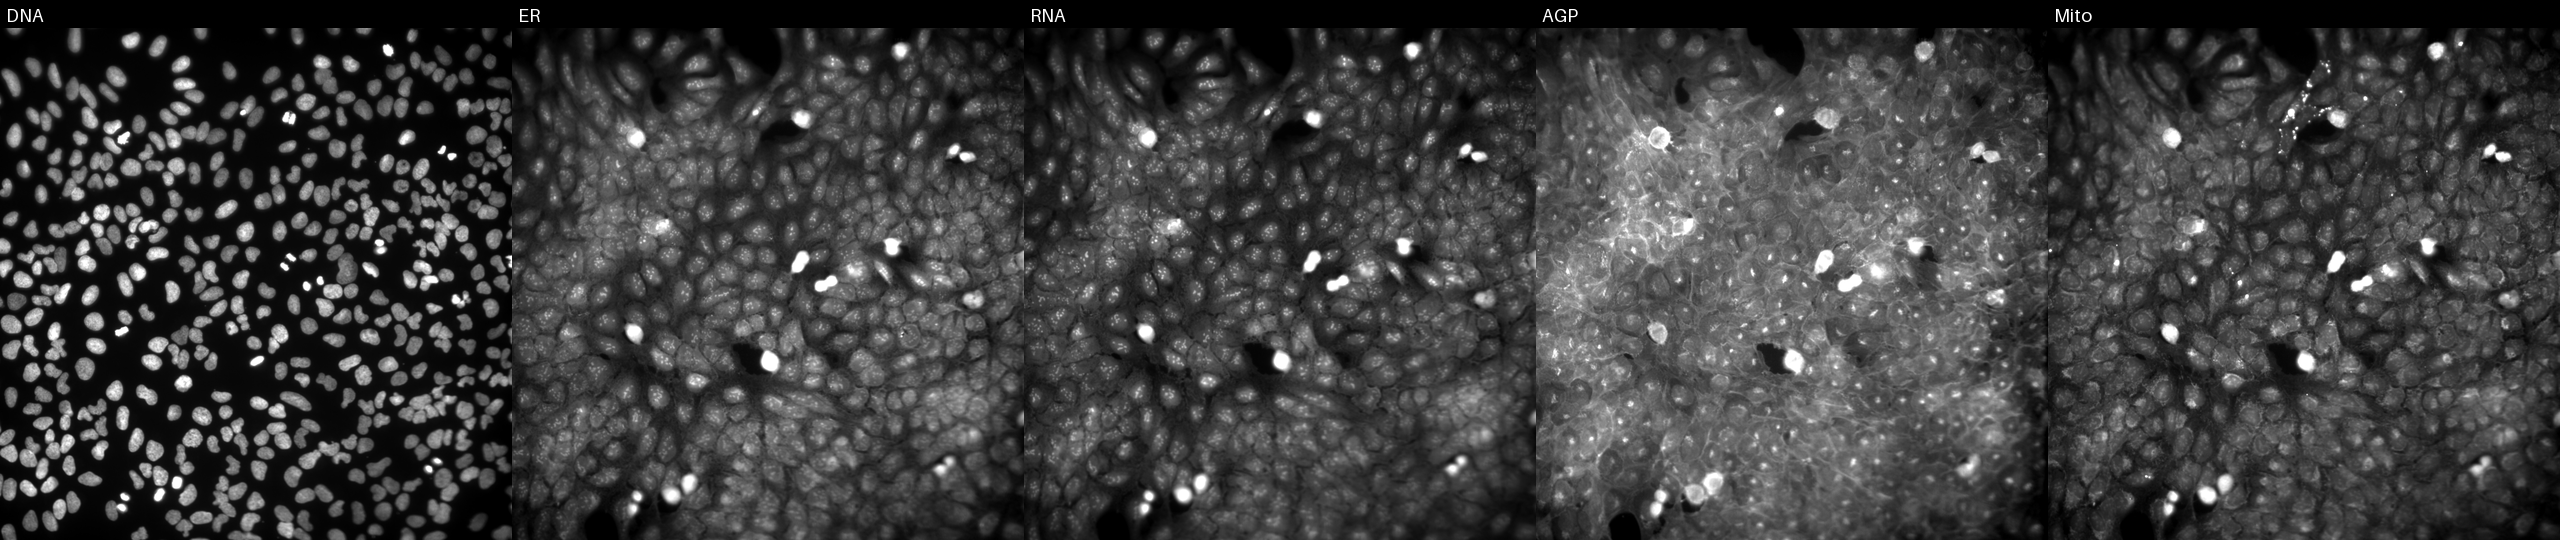
U2OS cells, Cell Painting assay, perturbed with a small-molecule compound (InChIKey OPAJQKMVBUYCES-UHFFFAOYSA-N) [SMILES: CC(=O)OCCn1c(=O)c2cc3c(=O)n(CCOC(C)=O)c(=O)c3cc2c1=O]. Channels (left→right): DNA (nuclei); ER (endoplasmic reticulum); RNA (nucleoli and cytoplasmic RNA); AGP (actin cytoskeleton, Golgi, and plasma membrane); Mito (mitochondria). Each panel is percentile-stretched 16-bit fluorescence. Source 9, plate GR00003382, well AD32.